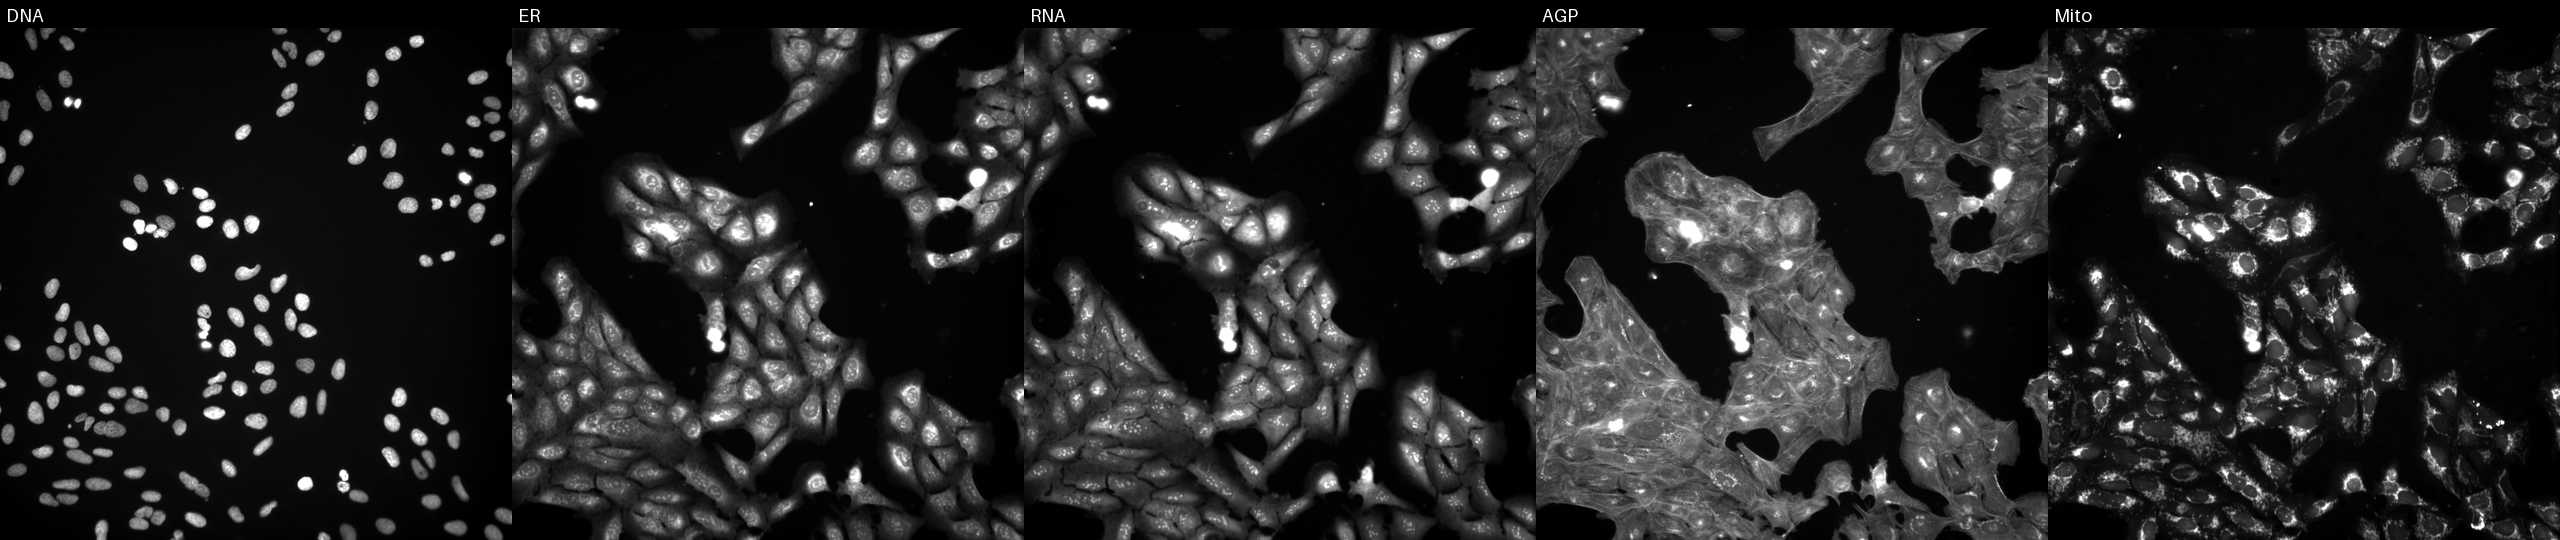
Five-channel Cell Painting image of U2OS cells exposed to DMSO alone as a negative control (JUMP id JCP2022_033924). Panels show, left to right, Hoechst 33342, concanavalin A, SYTO 14, phalloidin and WGA, MitoTracker. Source 3, plate JCPQC051, well H09.